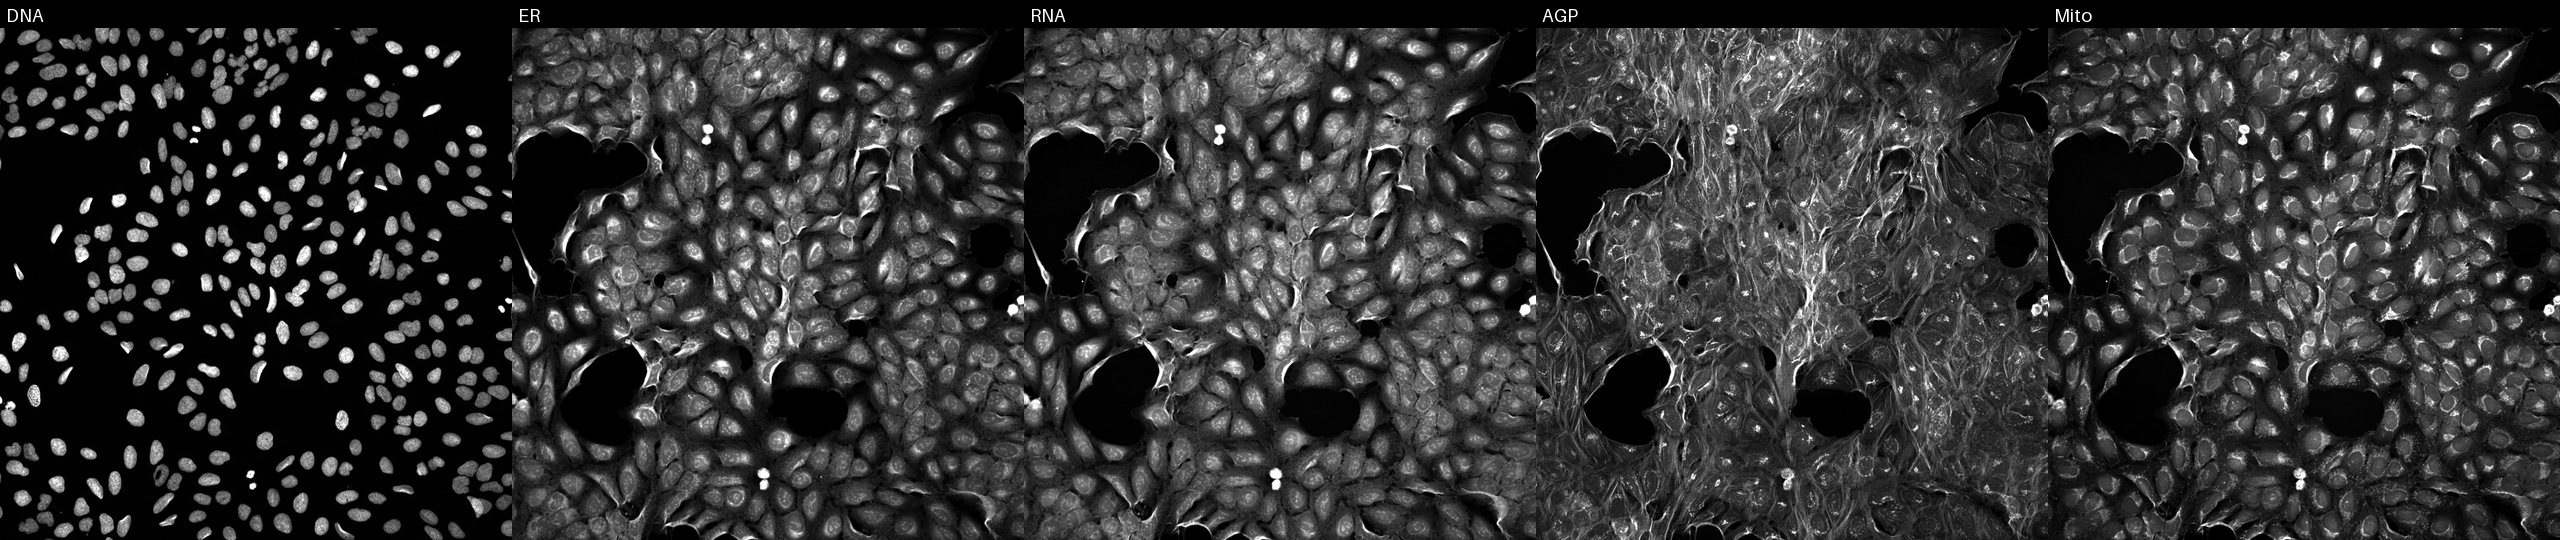
High-content fluorescence microscopy (Cell Painting). Cell line: U2OS. Perturbation: exposed to a small-molecule compound. Channels (left→right): DNA, ER, RNA, AGP, and Mito.